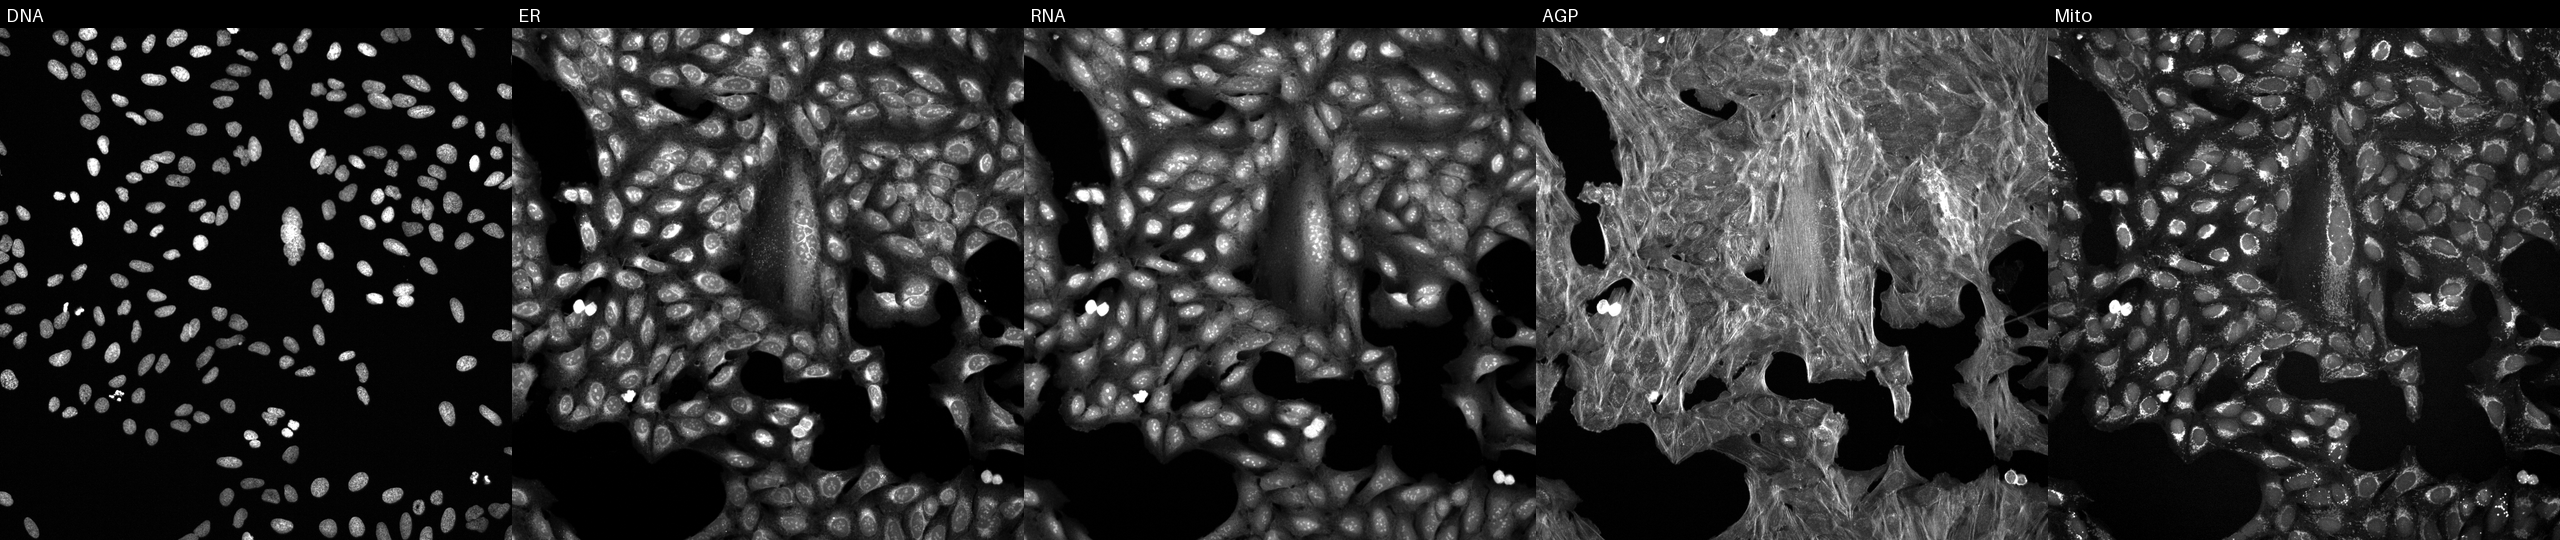
Five-channel Cell Painting image of U2OS cells exposed to a small-molecule compound [SMILES: O=C(NNC(=O)c1ccc(CNS(=O)(=O)c2ccc(F)c(Cl)c2)cc1)c1ccccc1]. The five panels, left to right, show DNA, ER, RNA, AGP, and Mito.